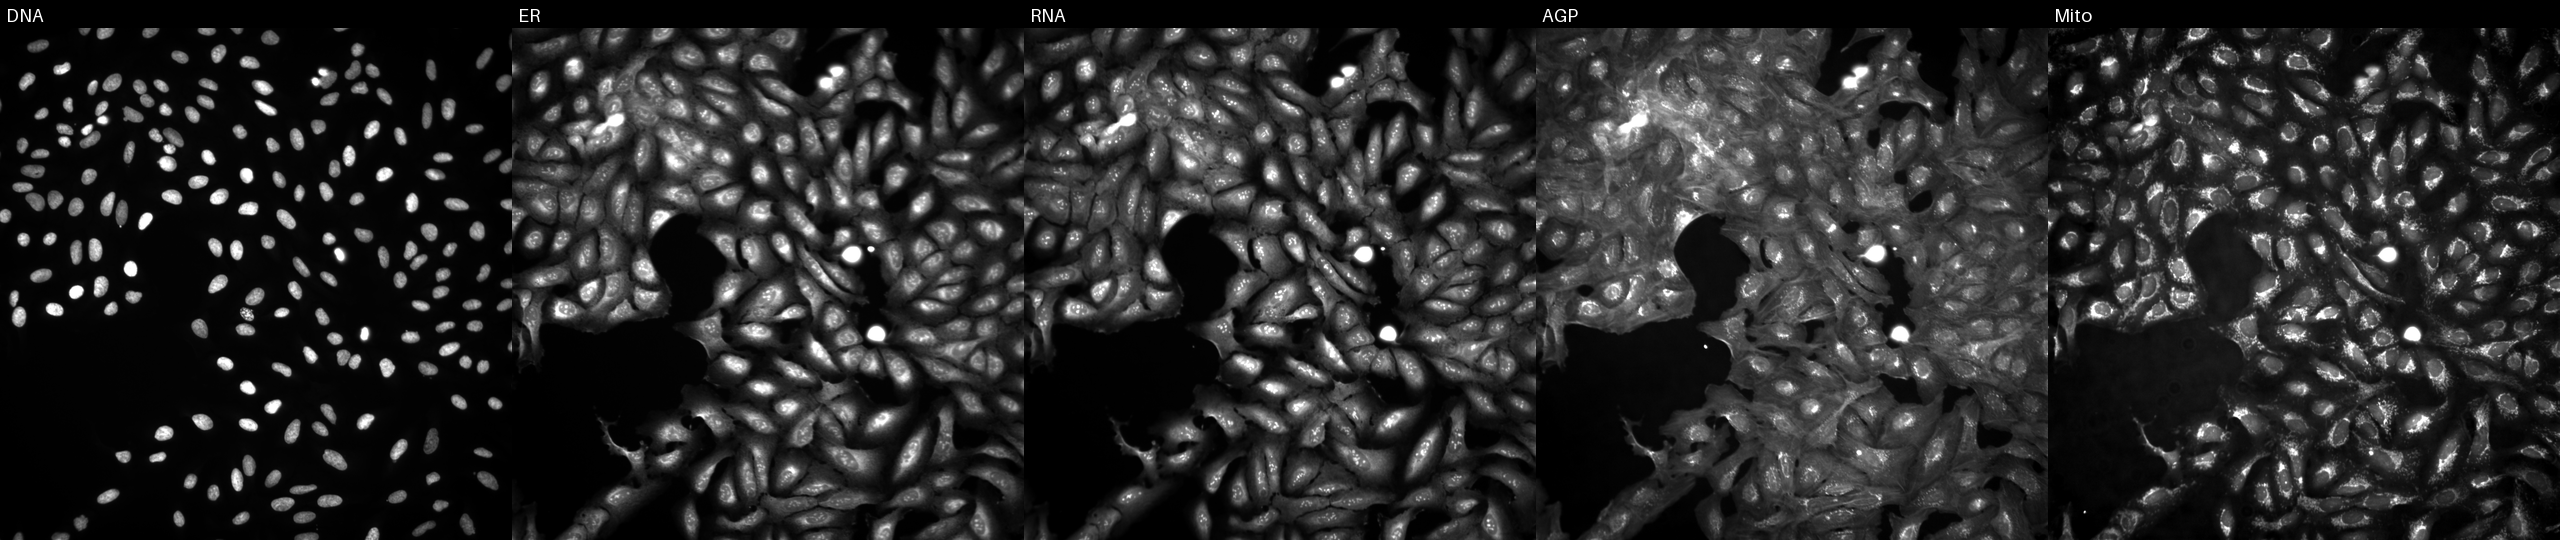
High-content fluorescence microscopy (Cell Painting). Cell line: U2OS. Perturbation: untreated (empty-well control). The five panels, left to right, show Hoechst 33342, concanavalin A, SYTO 14, phalloidin and WGA, MitoTracker. Source 4, plate BR00124793, well F18.